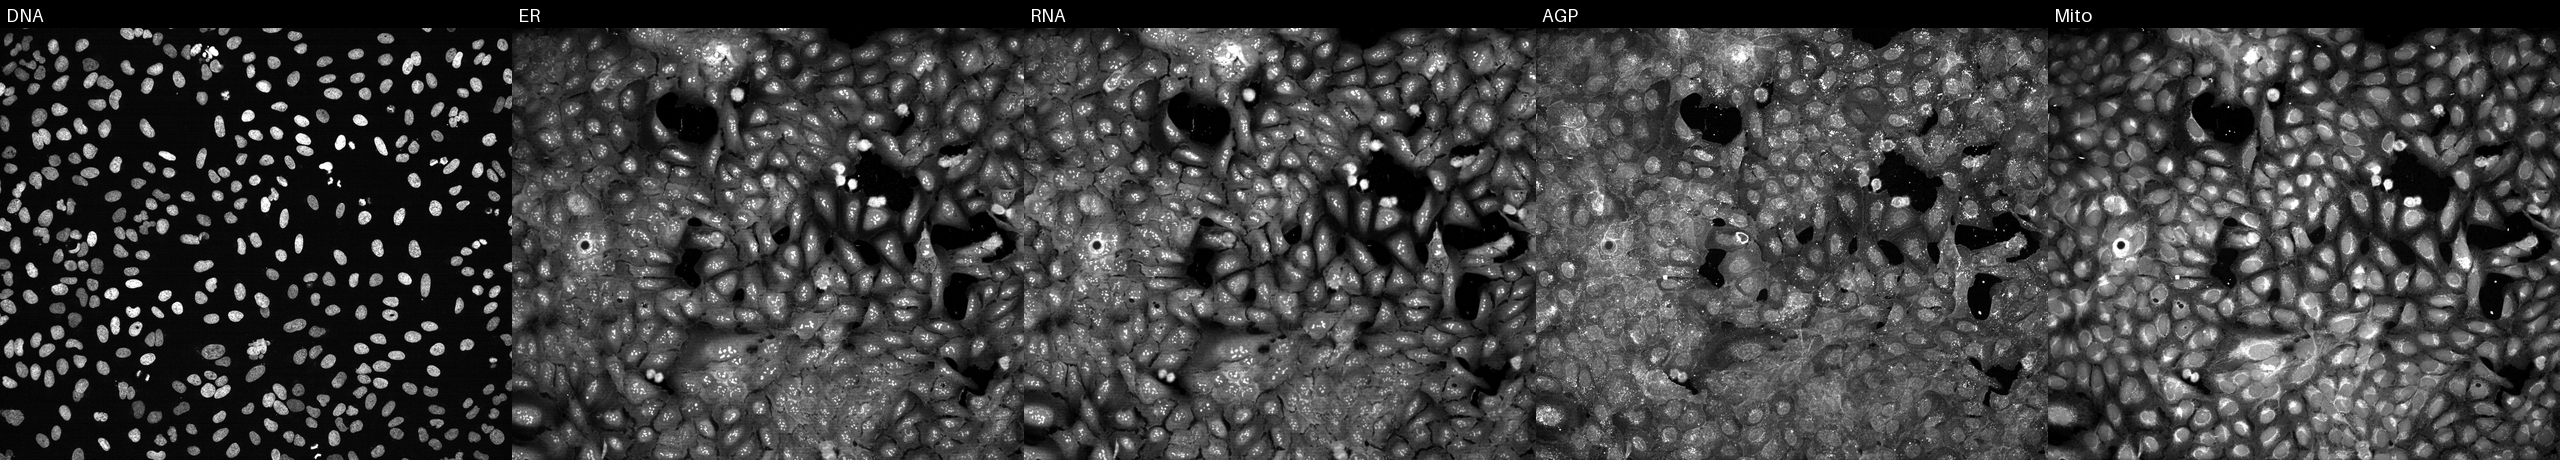
U2OS cells, Cell Painting assay, with SRR knocked out by CRISPR. Panels show, left to right, DNA (nuclei); ER (endoplasmic reticulum); RNA (nucleoli and cytoplasmic RNA); AGP (actin cytoskeleton, Golgi, and plasma membrane); Mito (mitochondria). Each panel is percentile-stretched 16-bit fluorescence.